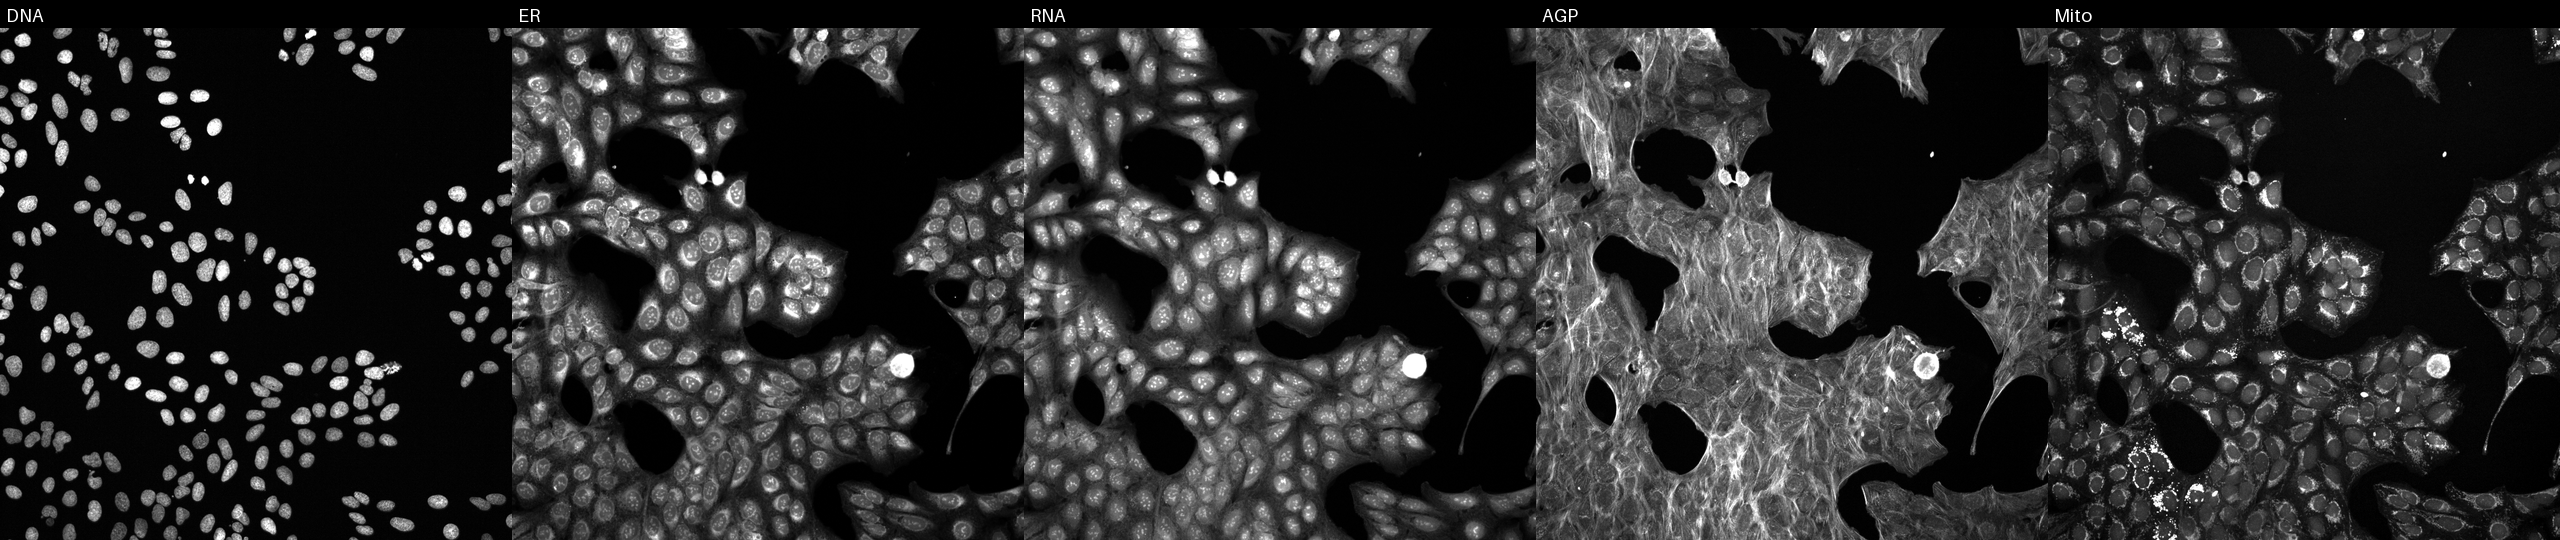
Five-channel Cell Painting image of U2OS cells exposed to the positive-control compound LY2109761. The five panels, left to right, show DNA (nuclei); ER (endoplasmic reticulum); RNA (nucleoli and cytoplasmic RNA); AGP (actin cytoskeleton, Golgi, and plasma membrane); Mito (mitochondria).